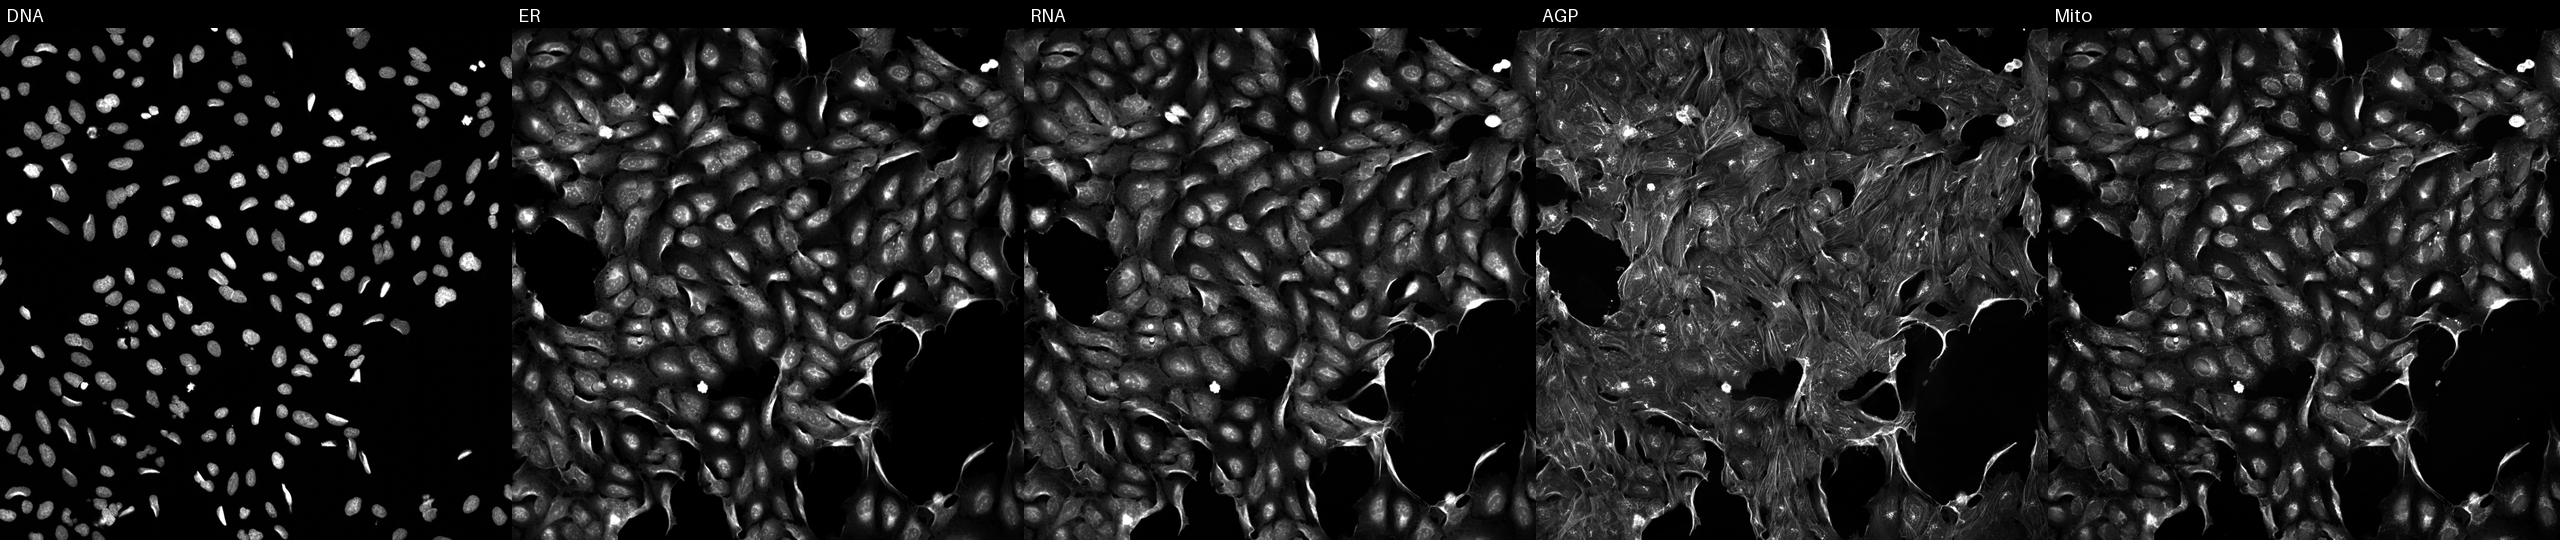
U2OS cells, Cell Painting assay, treated with TC-S-7004 (positive-control compound) (JUMP id JCP2022_012818). From left to right: Hoechst 33342, concanavalin A, SYTO 14, phalloidin and WGA, MitoTracker. Each panel is percentile-stretched 16-bit fluorescence. Source 5, plate APTJUM105, well L24.